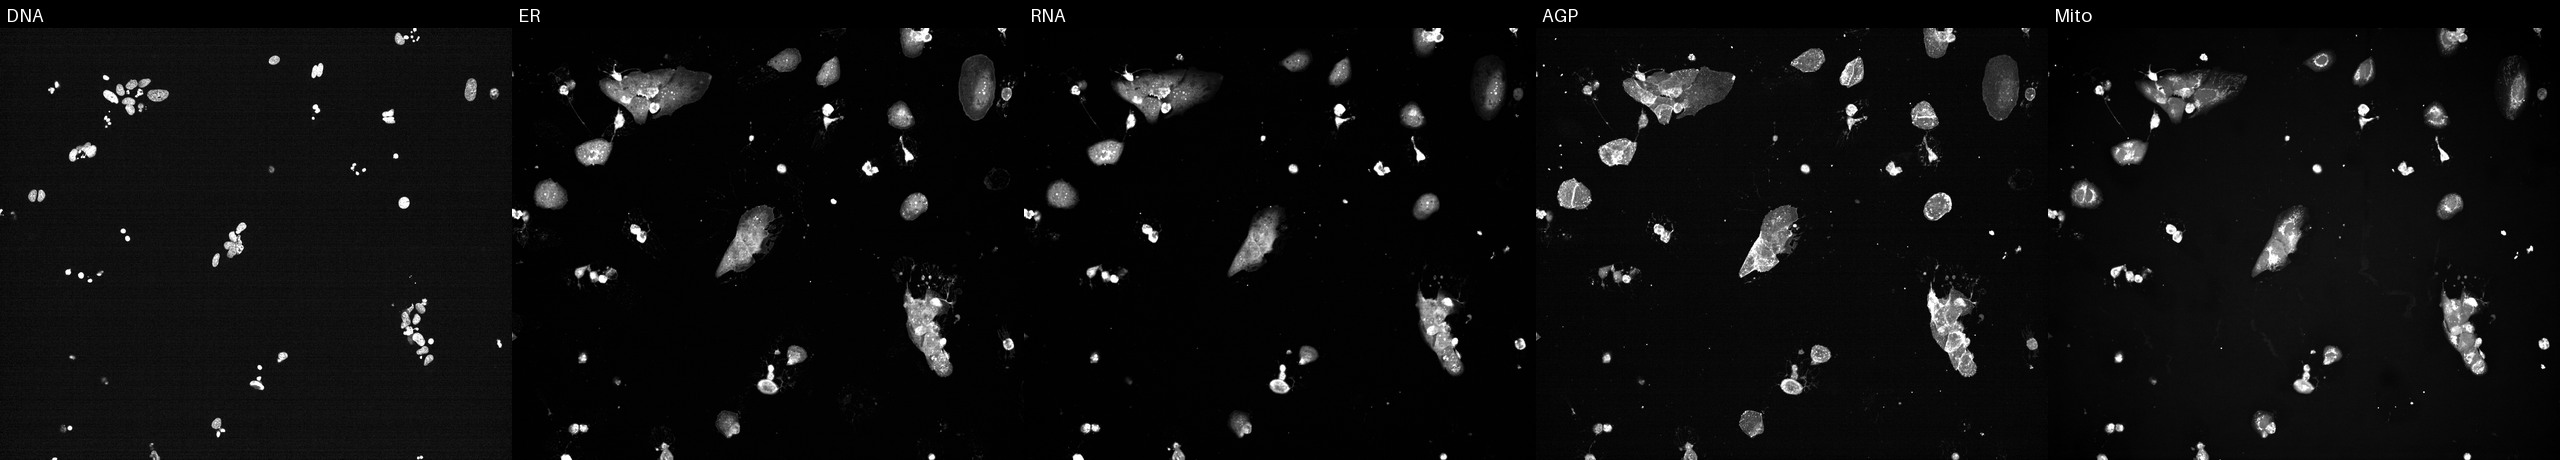
High-content fluorescence microscopy (Cell Painting). Cell line: U2OS. Perturbation: perturbed with a small-molecule compound (InChIKey RVAQIUULWULRNW-UHFFFAOYSA-N) [SMILES: CC(C)c1cc(-c2n[nH]c(=O)n2-c2ccc3c(ccn3C)c2)c(O)cc1O] (JUMP id JCP2022_080920). The five panels, left to right, show DNA, ER, RNA, AGP, and Mito.